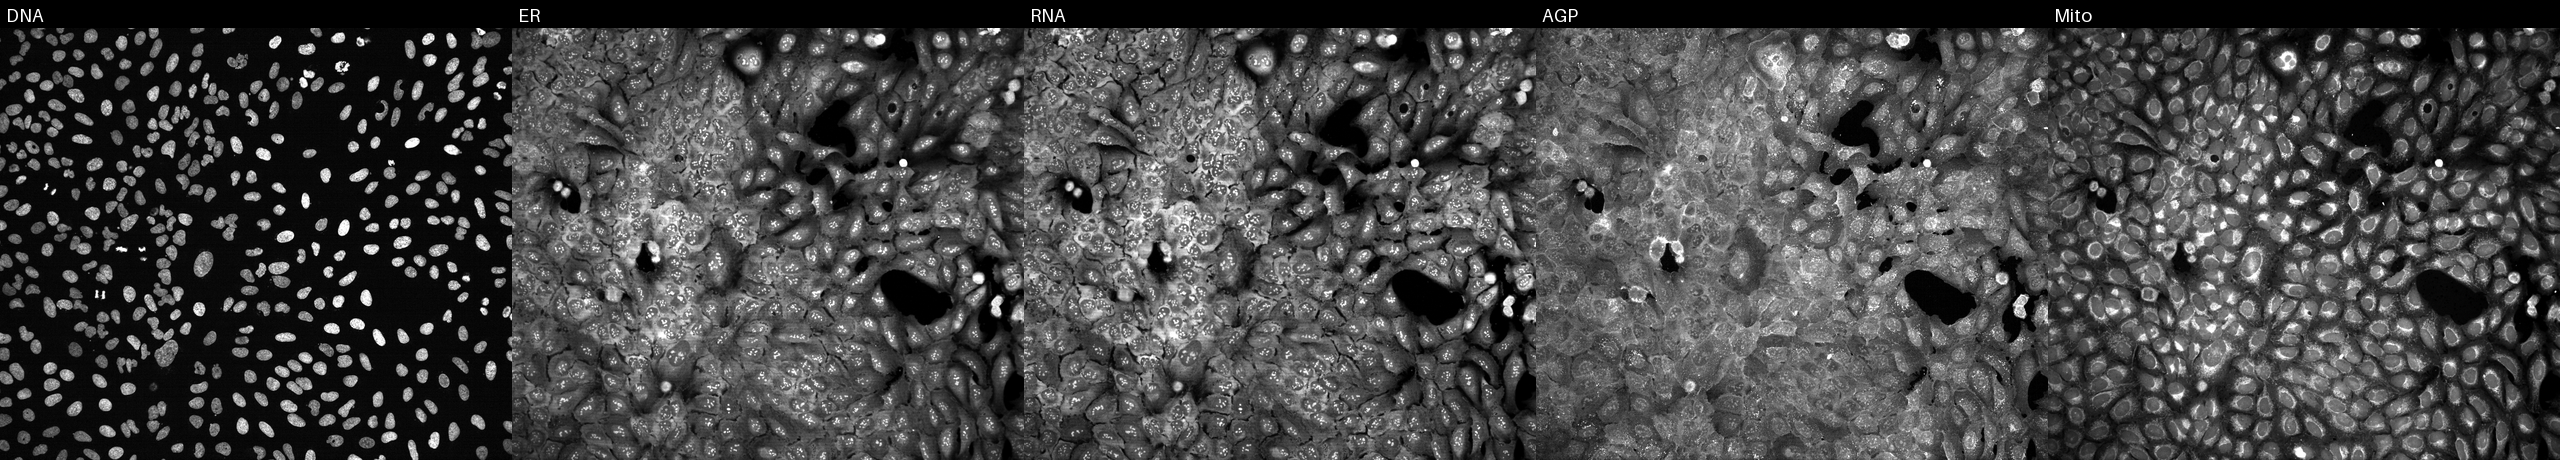
The five panels, left to right, show DNA, ER, RNA, AGP, and Mito. U2OS osteosarcoma cells CRISPR-edited to disrupt MYO1E (JUMP id JCP2022_804384). Cell Painting assay, JUMP-CP dataset.